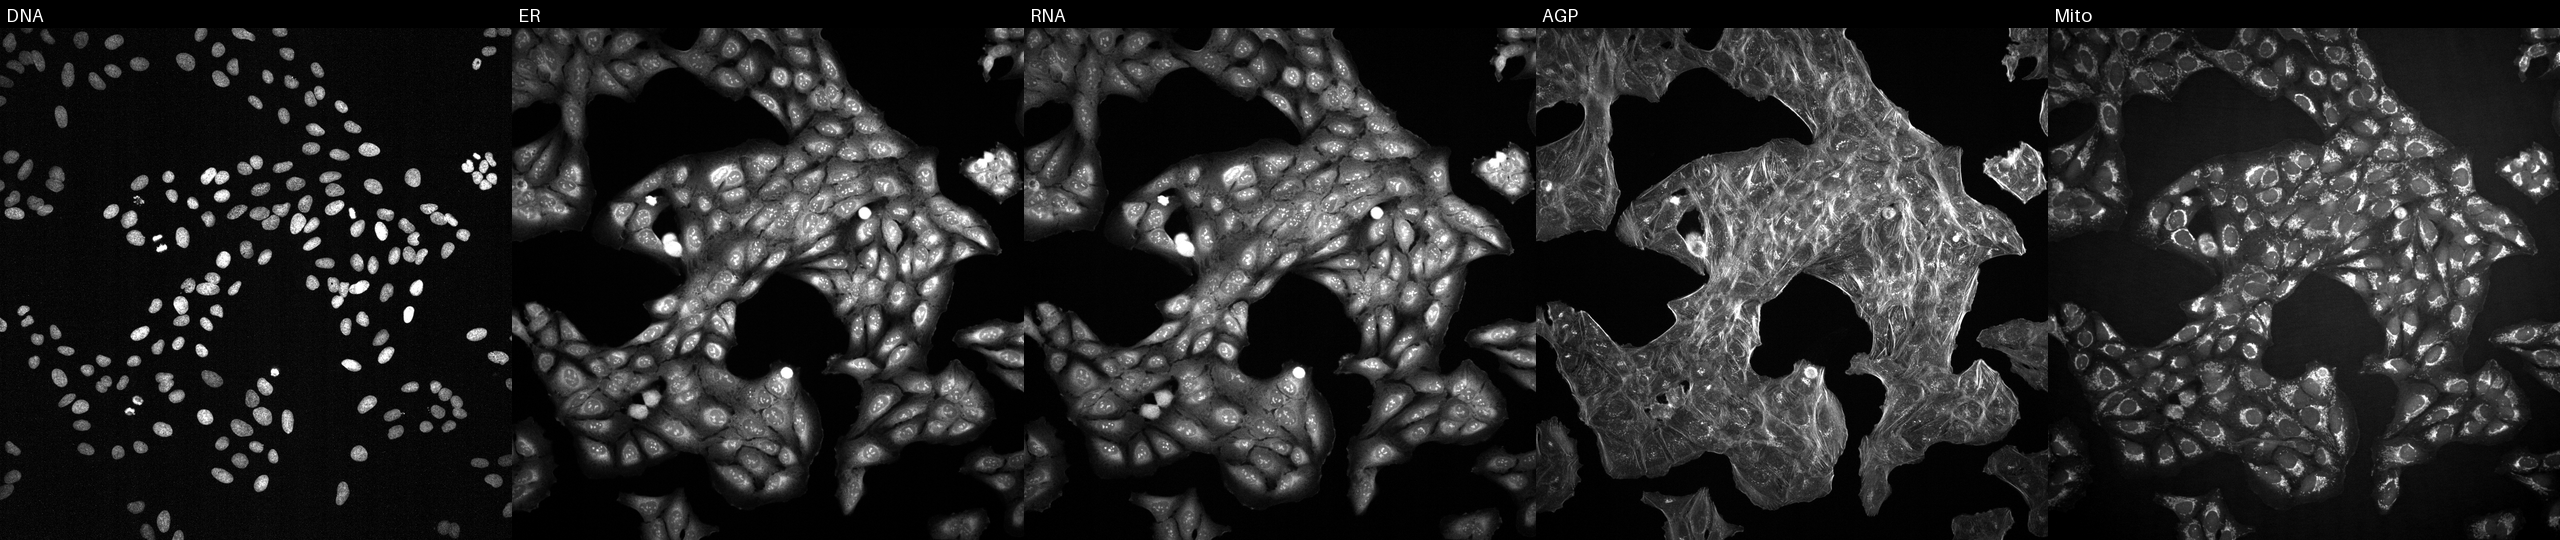
Five-channel Cell Painting image of U2OS cells treated with a small-molecule compound (InChIKey ZESFDAKNYJQYKO-UHFFFAOYSA-N) (JUMP id JCP2022_112828). The five panels, left to right, show DNA, ER, RNA, AGP, and Mito. Source 2, plate 1053599503, well P15.